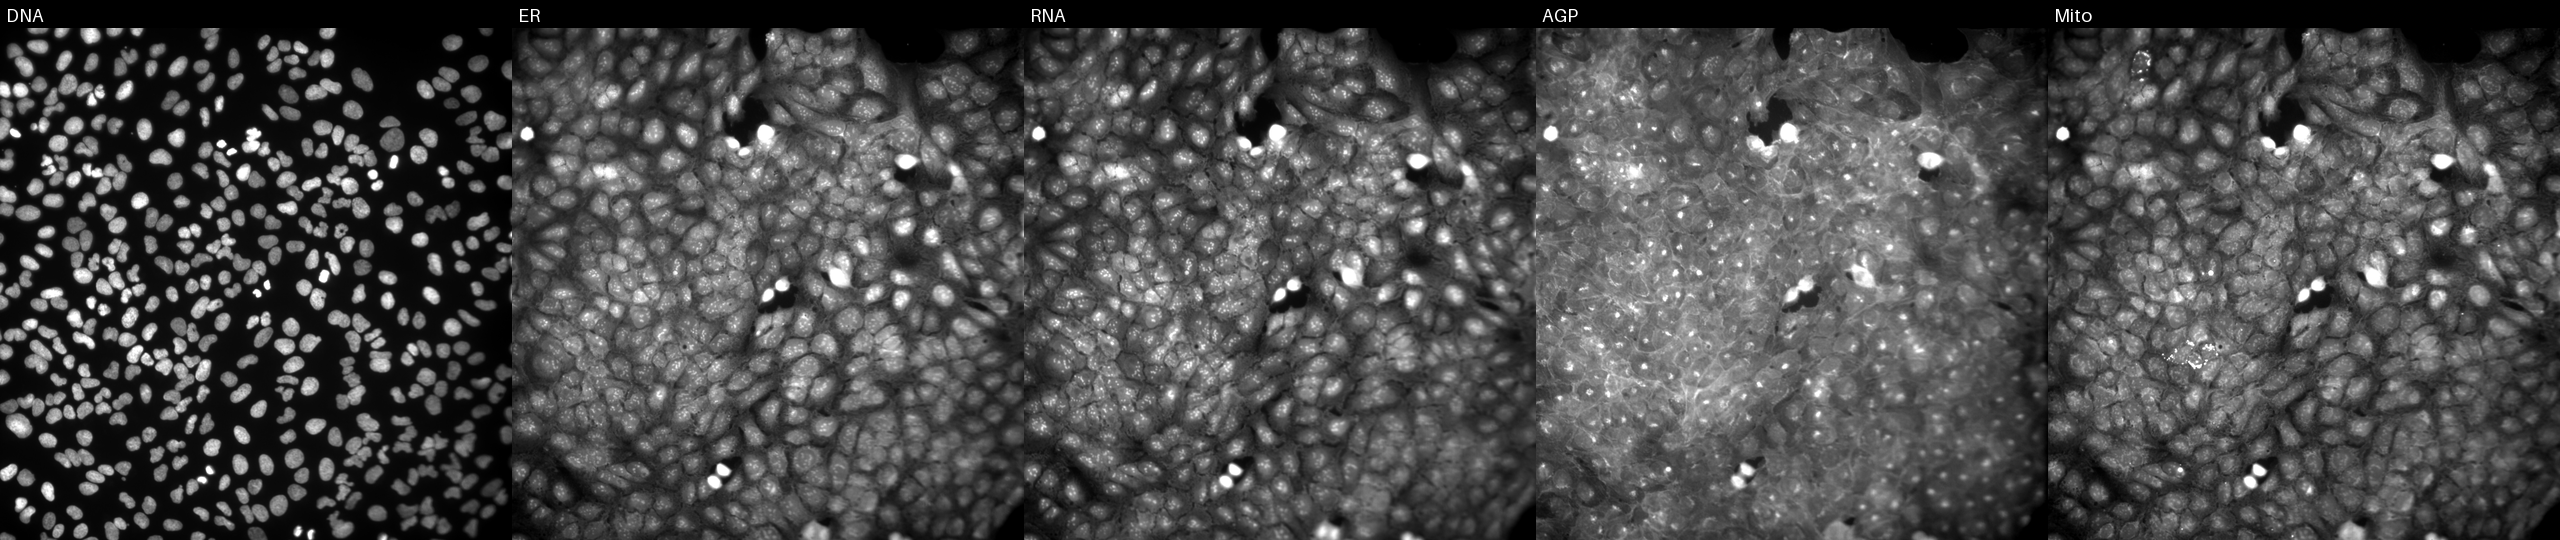
This image strip shows the five Cell Painting channels for a single field of U2OS cells perturbed with a small-molecule compound [SMILES: O=C(CN(Cc1ccccc1)S(=O)(=O)c1ccccc1)N1CCOCC1]. From left to right: DNA, ER, RNA, AGP, and Mito.